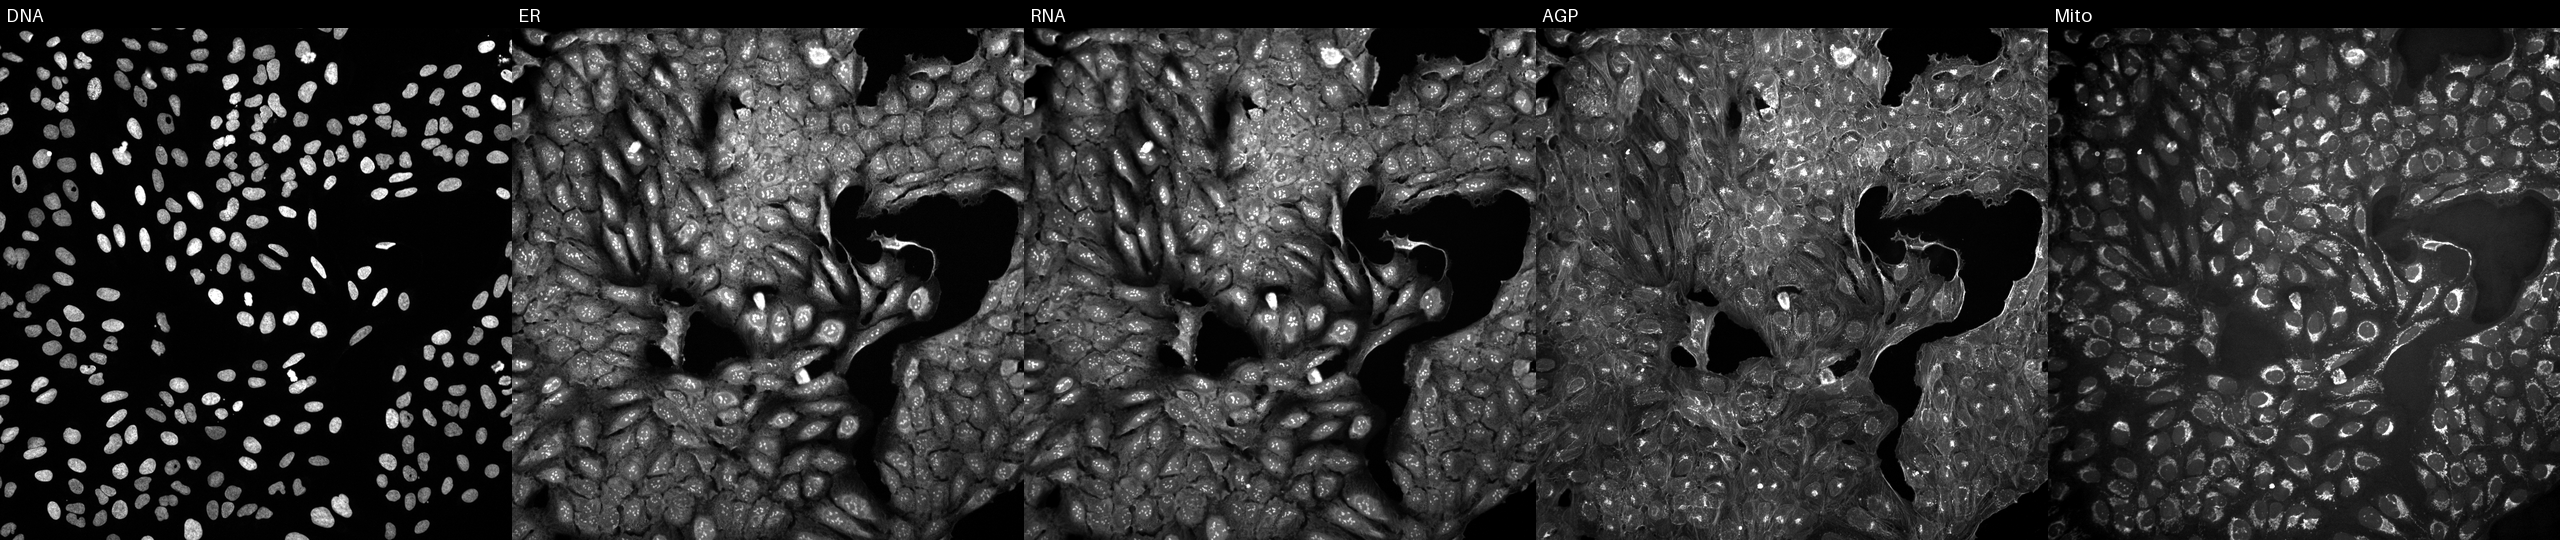
JUMP Cell Painting — COMPOUND plate. U2OS cells exposed to a small-molecule compound (JUMP id JCP2022_070005). Panels show, left to right, DNA (nuclei); ER (endoplasmic reticulum); RNA (nucleoli and cytoplasmic RNA); AGP (actin cytoskeleton, Golgi, and plasma membrane); Mito (mitochondria).